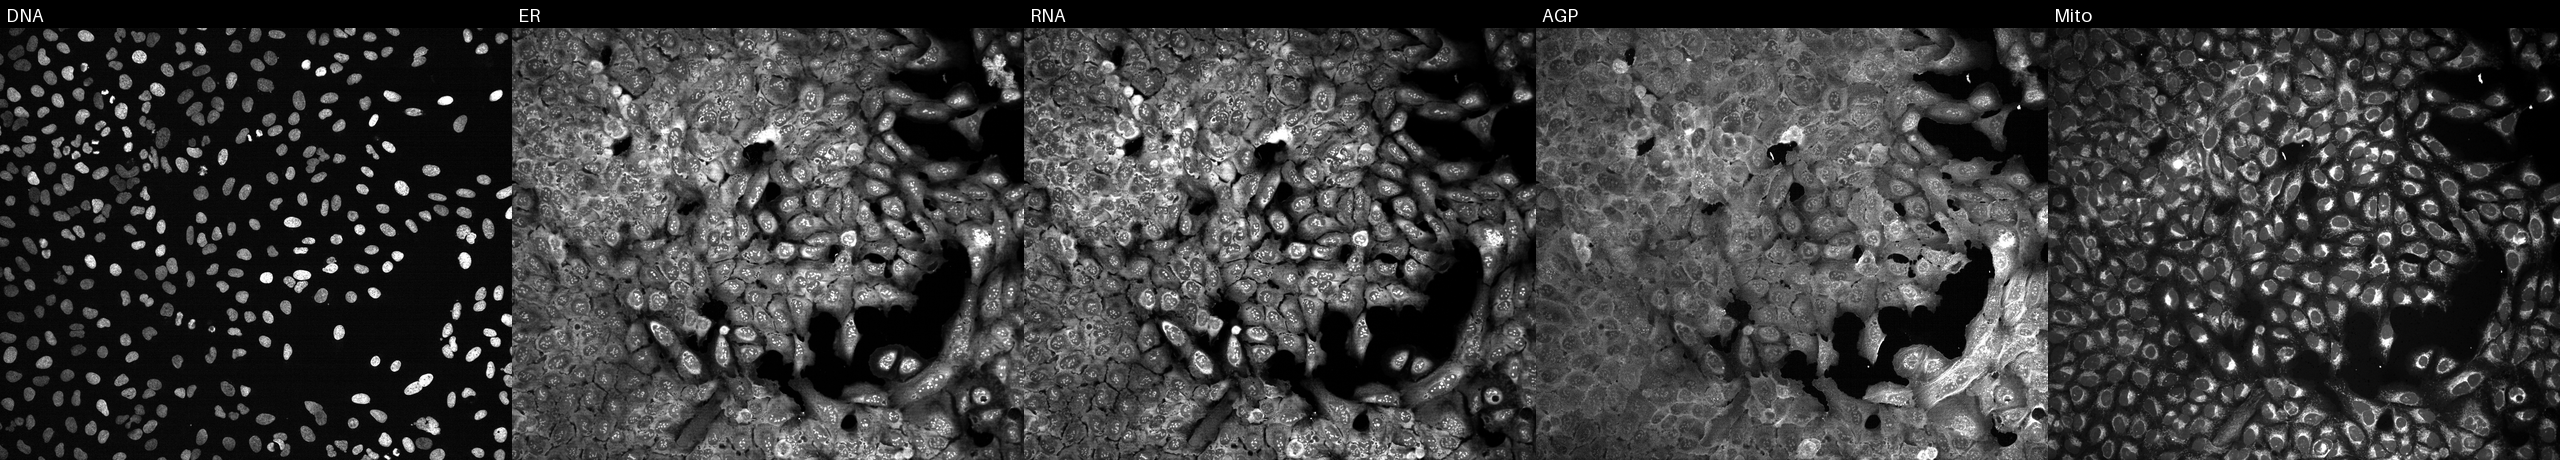
High-content fluorescence microscopy (Cell Painting). Cell line: U2OS. Perturbation: with a non-targeting CRISPR guide (negative control). From left to right: DNA (nuclei); ER (endoplasmic reticulum); RNA (nucleoli and cytoplasmic RNA); AGP (actin cytoskeleton, Golgi, and plasma membrane); Mito (mitochondria).